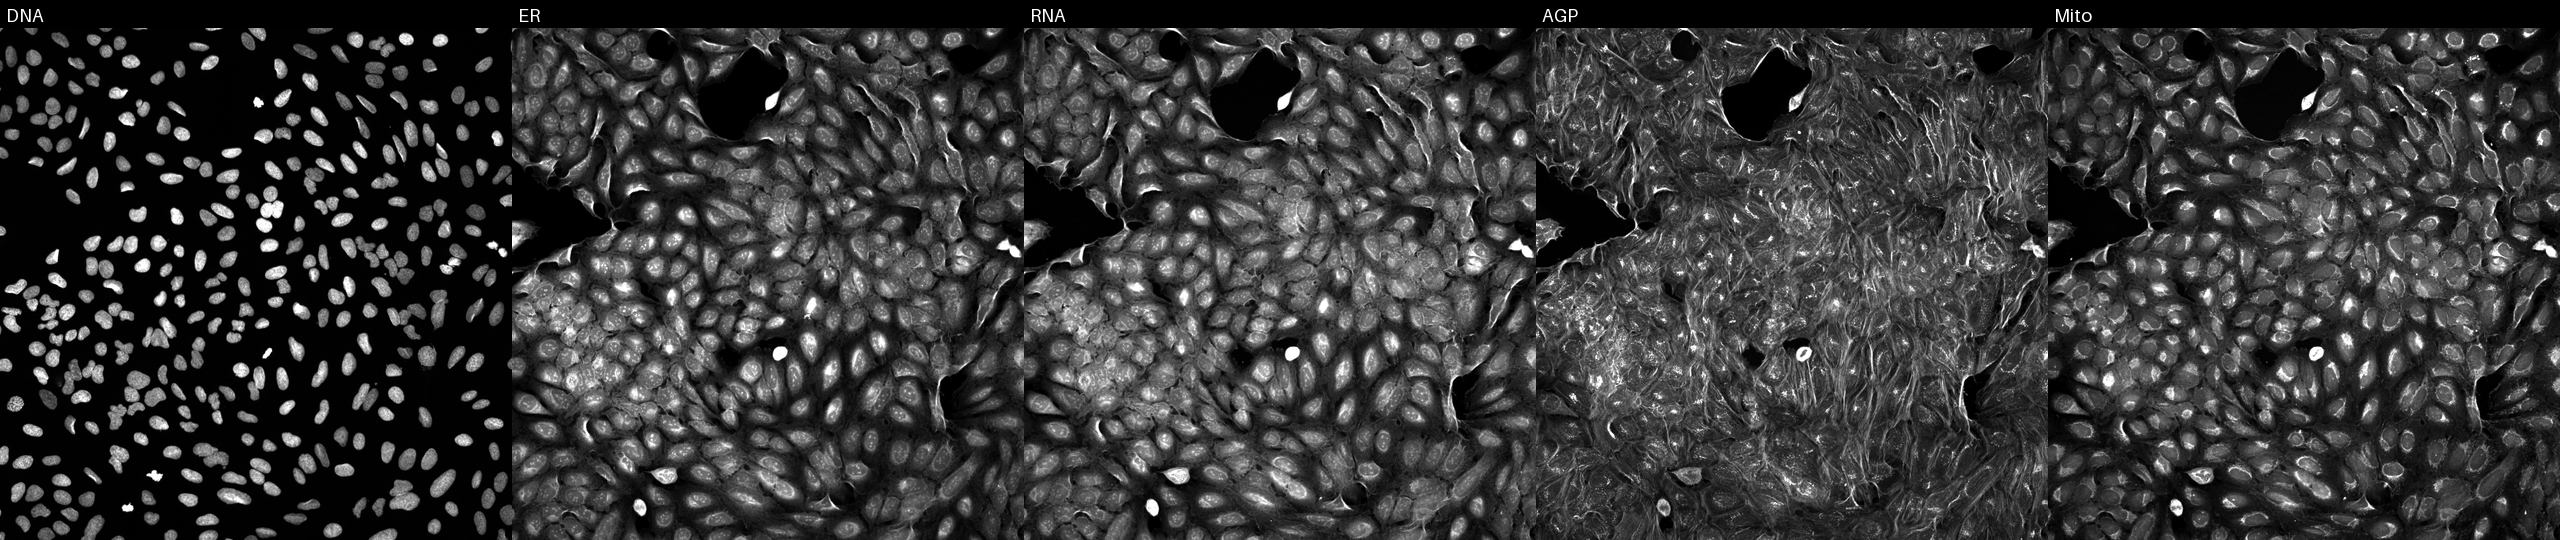
High-content fluorescence microscopy (Cell Painting). Cell line: U2OS. Perturbation: exposed to DMSO alone as a negative control. Channels (left→right): Hoechst 33342, concanavalin A, SYTO 14, phalloidin and WGA, MitoTracker. Source 5, plate APTJUM105, well P02.